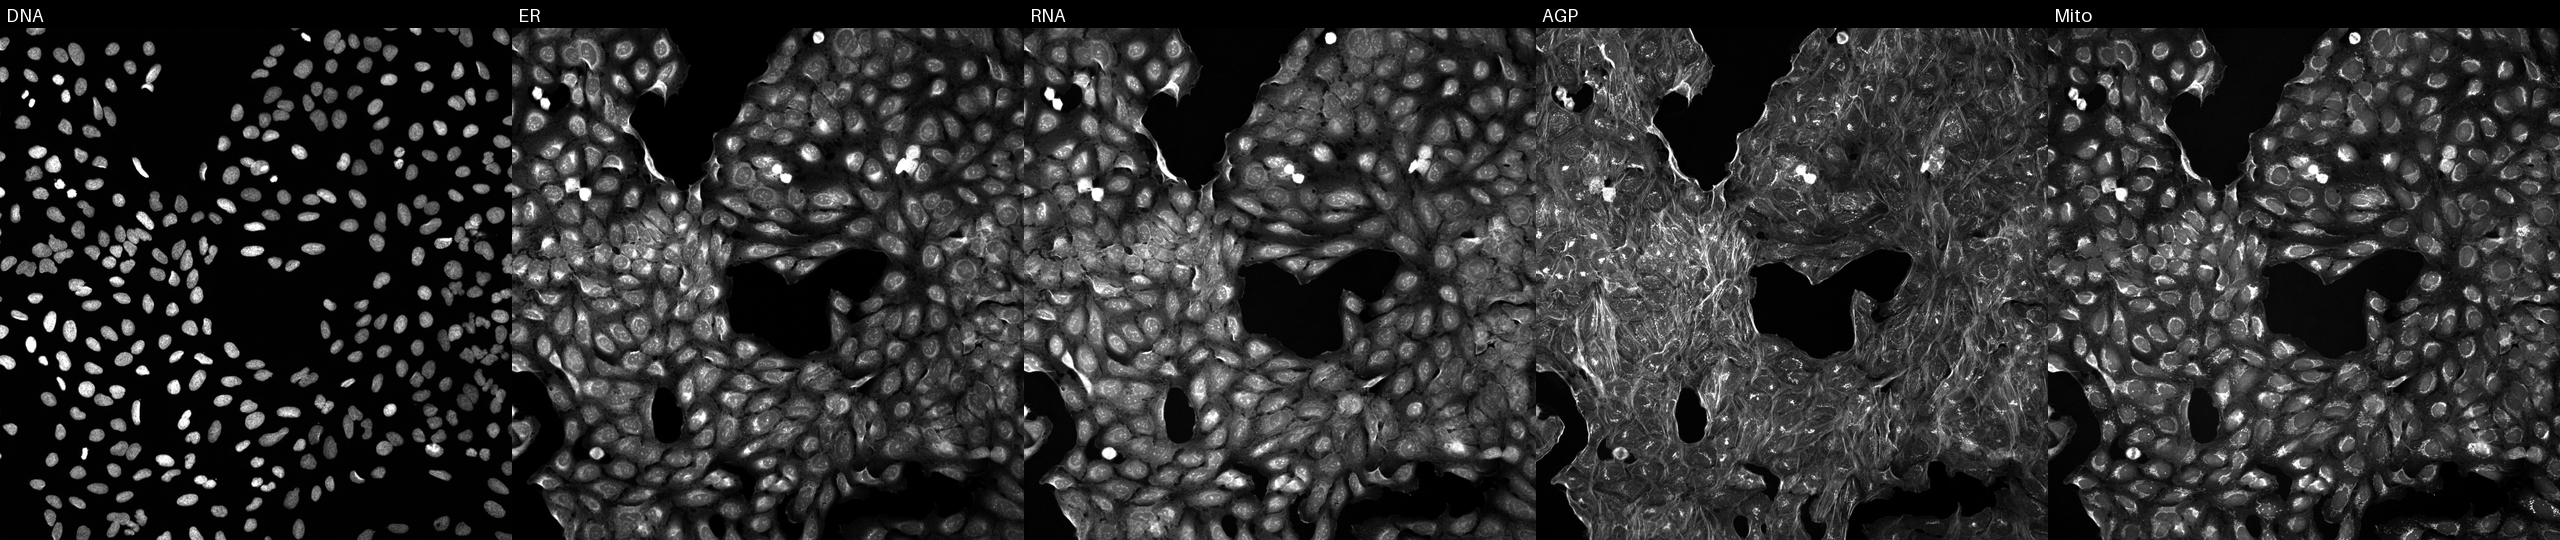
This image strip shows the five Cell Painting channels for a single field of U2OS cells treated with DMSO vehicle only (negative control). Panels show, left to right, Hoechst 33342, concanavalin A, SYTO 14, phalloidin and WGA, MitoTracker.